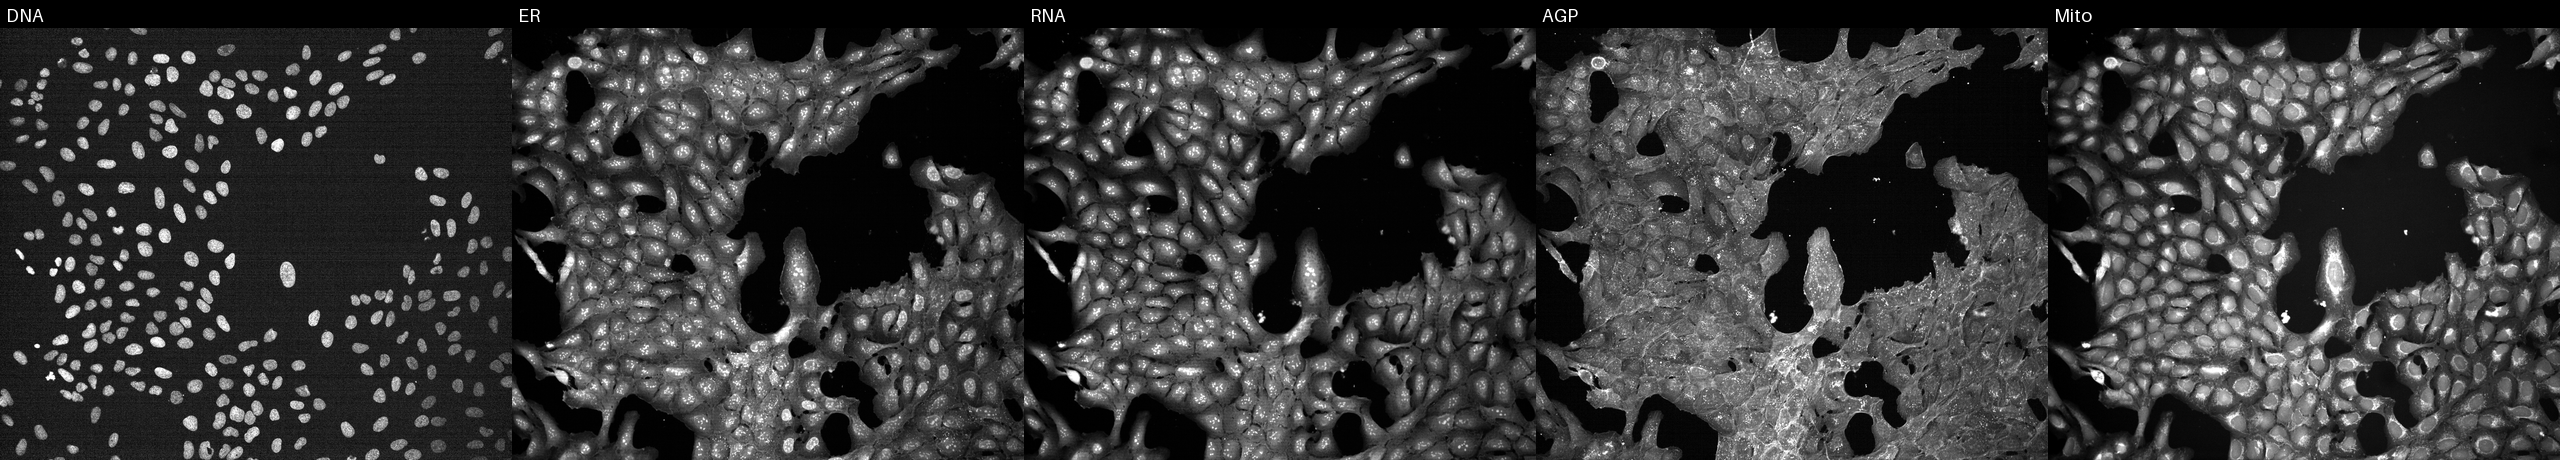
Five-channel Cell Painting image of U2OS cells treated with a small-molecule compound (InChIKey IFIUFCJFLGCQPH-UHFFFAOYSA-N). From left to right: DNA, ER, RNA, AGP, and Mito.